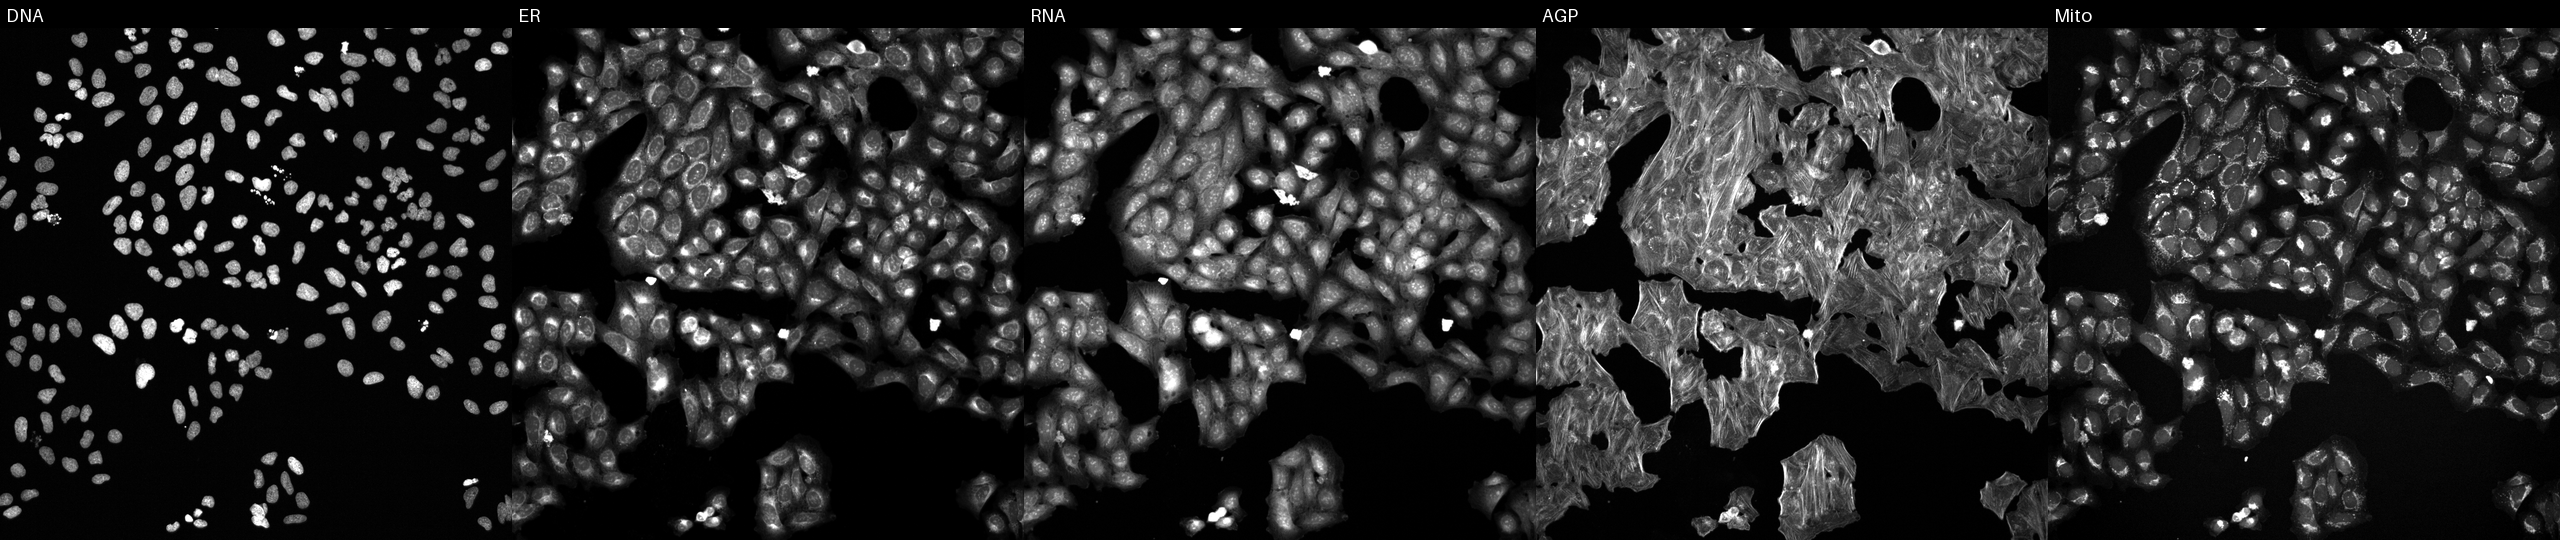
JUMP Cell Painting — COMPOUND plate. U2OS cells treated with NVS-PAK1-1 (positive-control compound). Panels show, left to right, DNA (nuclei); ER (endoplasmic reticulum); RNA (nucleoli and cytoplasmic RNA); AGP (actin cytoskeleton, Golgi, and plasma membrane); Mito (mitochondria). Source 6, plate 110000293082, well J24.